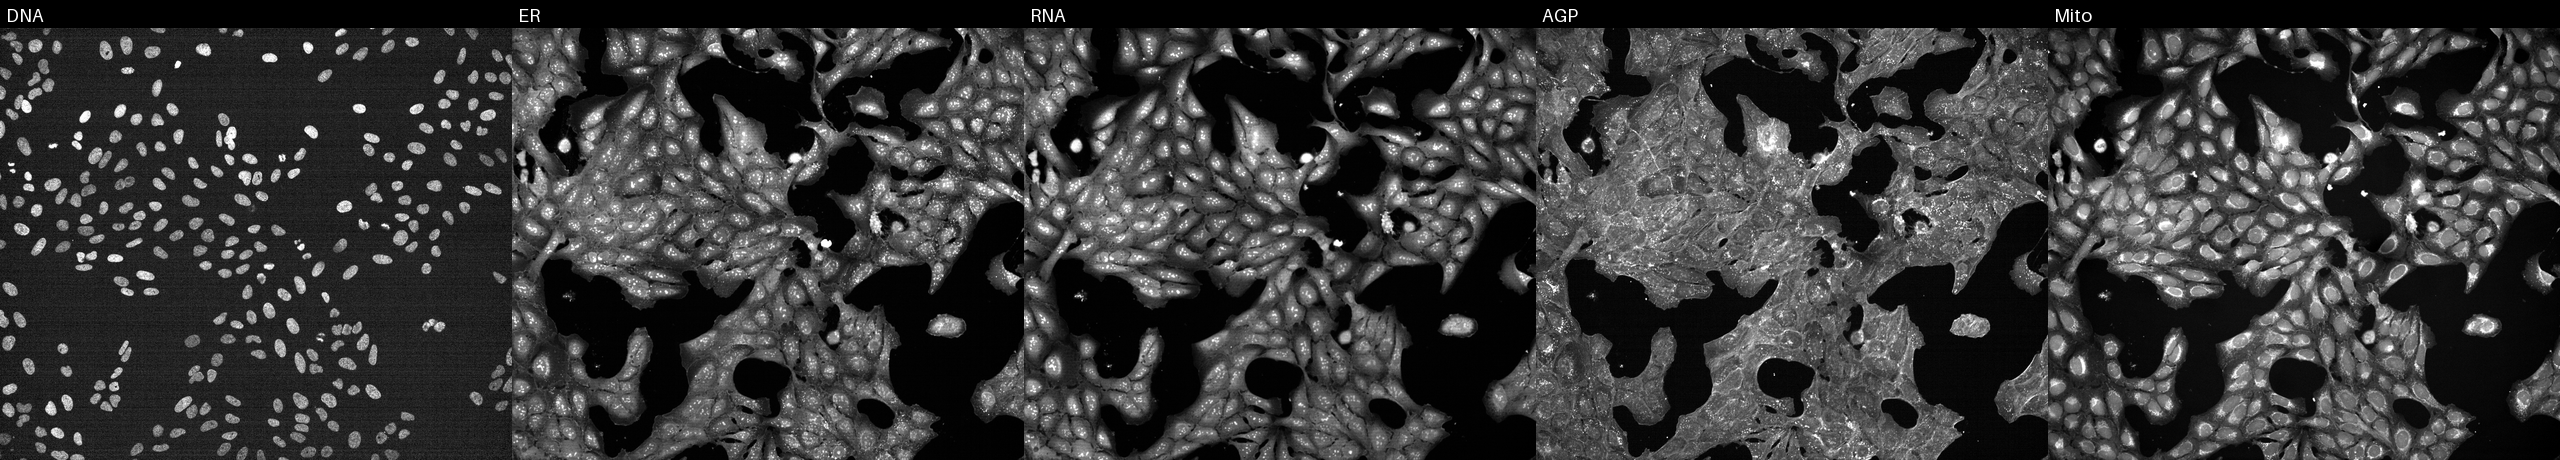
Five-channel Cell Painting image of U2OS cells exposed to a small-molecule compound (InChIKey CEUORZQYGODEFX-UHFFFAOYSA-N) [SMILES: O=C1CCc2ccc(OCCCCN3CCN(c4cccc(Cl)c4Cl)CC3)cc2N1]. From left to right: DNA, ER, RNA, AGP, and Mito.